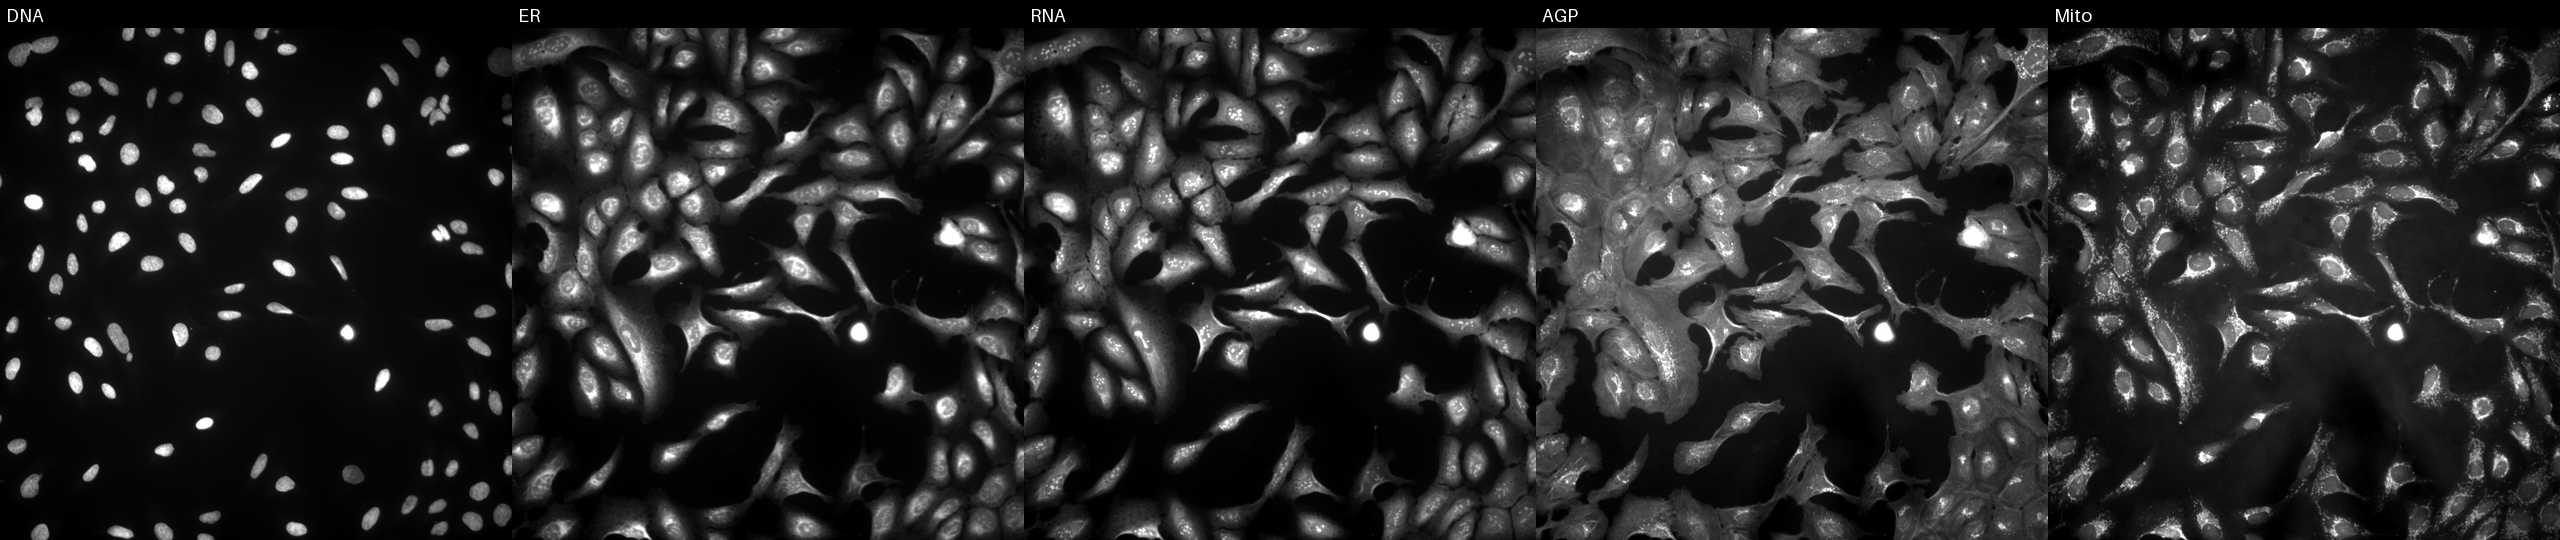
High-content fluorescence microscopy (Cell Painting). Cell line: U2OS. Perturbation: transduced with an ORF construct for SYTL1. From left to right: DNA (nuclei); ER (endoplasmic reticulum); RNA (nucleoli and cytoplasmic RNA); AGP (actin cytoskeleton, Golgi, and plasma membrane); Mito (mitochondria).